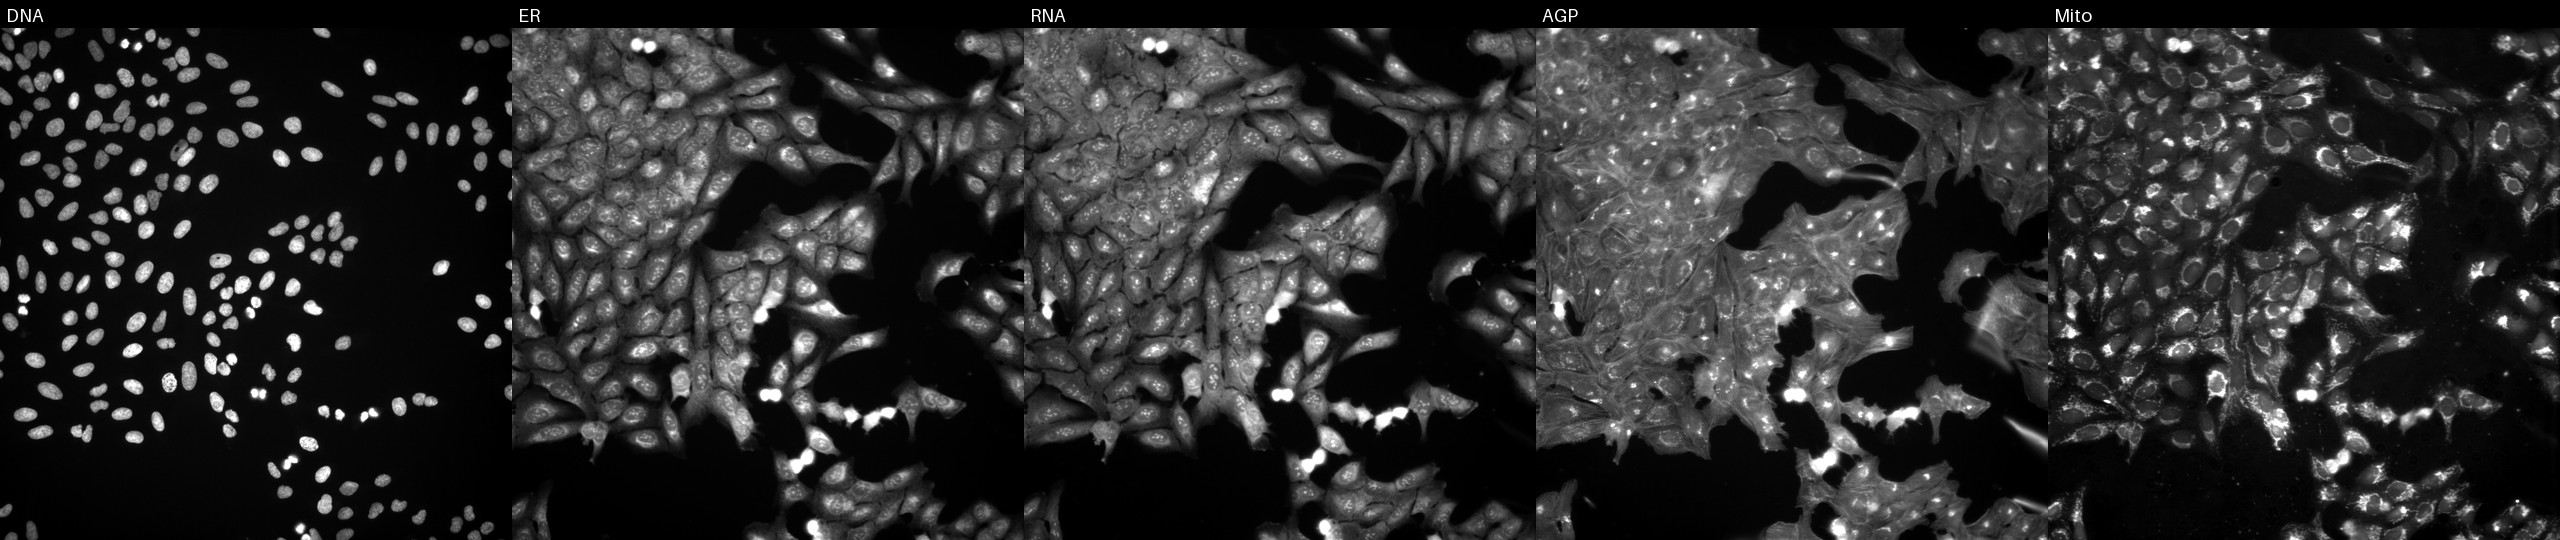
High-content fluorescence microscopy (Cell Painting). Cell line: U2OS. Perturbation: treated with DMSO vehicle only (negative control). From left to right: DNA (nuclei); ER (endoplasmic reticulum); RNA (nucleoli and cytoplasmic RNA); AGP (actin cytoskeleton, Golgi, and plasma membrane); Mito (mitochondria).